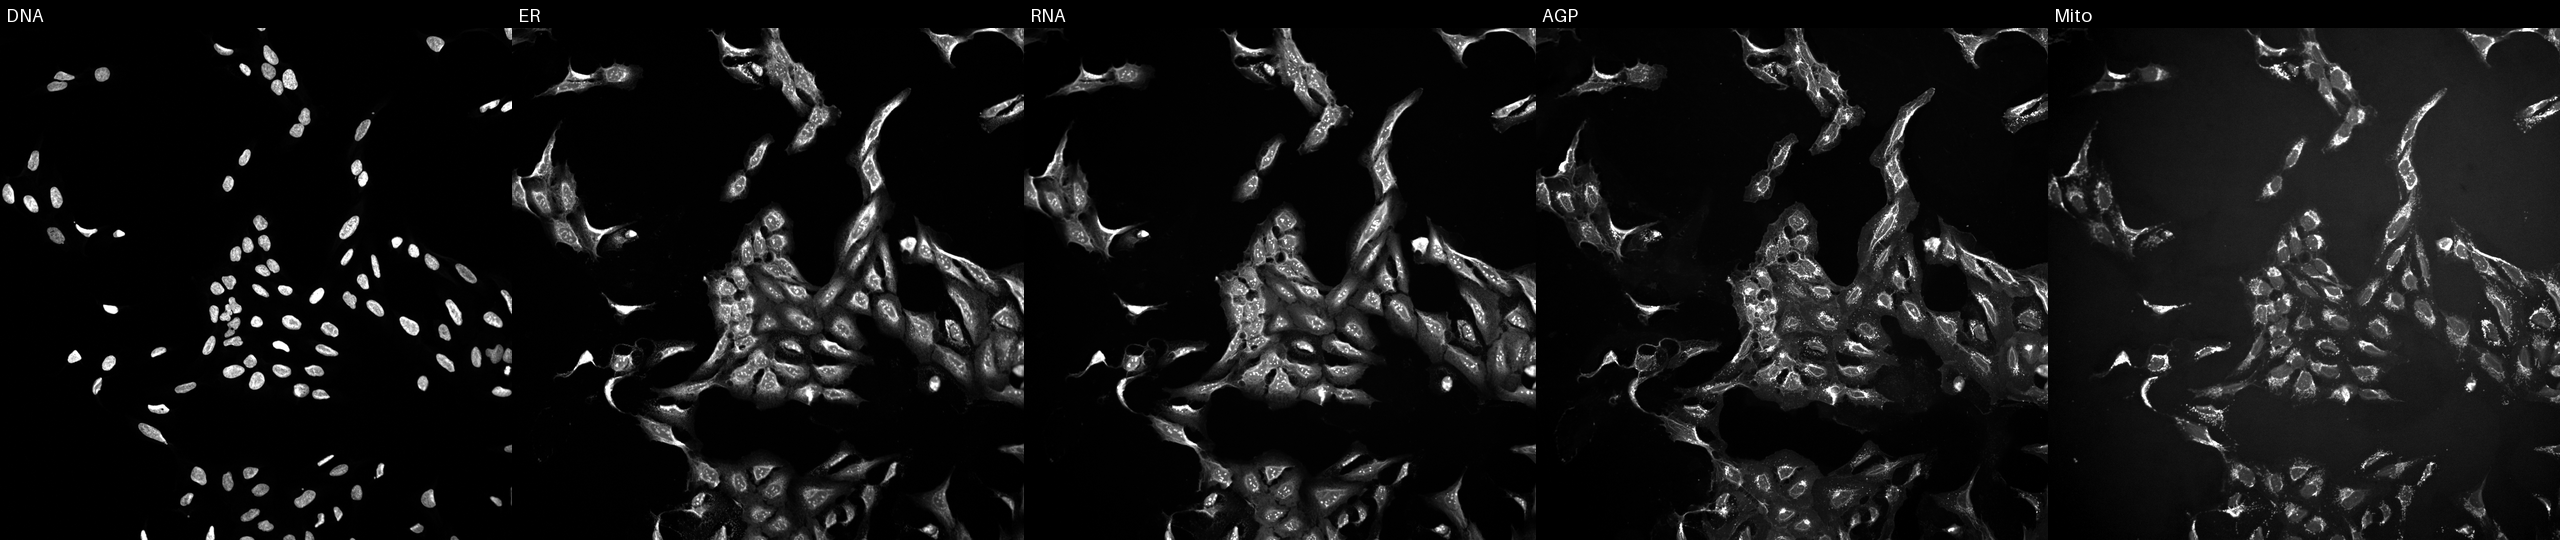
Five-channel Cell Painting image of U2OS cells exposed to a small-molecule compound (JUMP id JCP2022_061421). The five panels, left to right, show Hoechst 33342, concanavalin A, SYTO 14, phalloidin and WGA, MitoTracker.